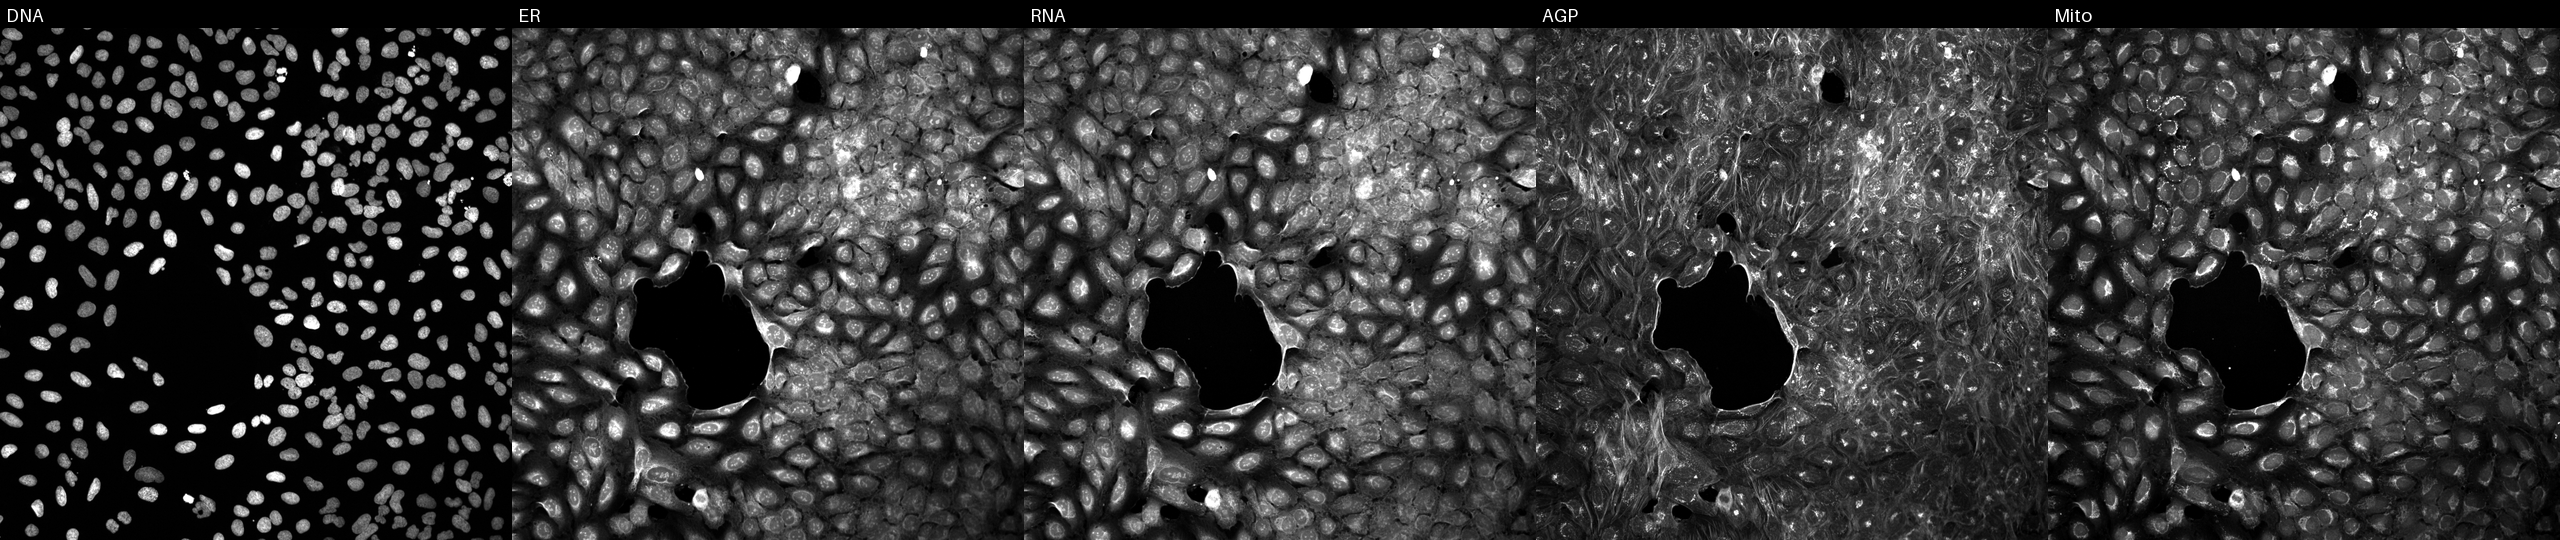
U2OS cells, Cell Painting assay, treated with a small-molecule compound (InChIKey ZERPEMLZRWAHOK-UHFFFAOYSA-N) (JUMP id JCP2022_112825). Panels show, left to right, DNA (nuclei); ER (endoplasmic reticulum); RNA (nucleoli and cytoplasmic RNA); AGP (actin cytoskeleton, Golgi, and plasma membrane); Mito (mitochondria). Each panel is percentile-stretched 16-bit fluorescence. Source 5, plate APTJUM105, well P18.